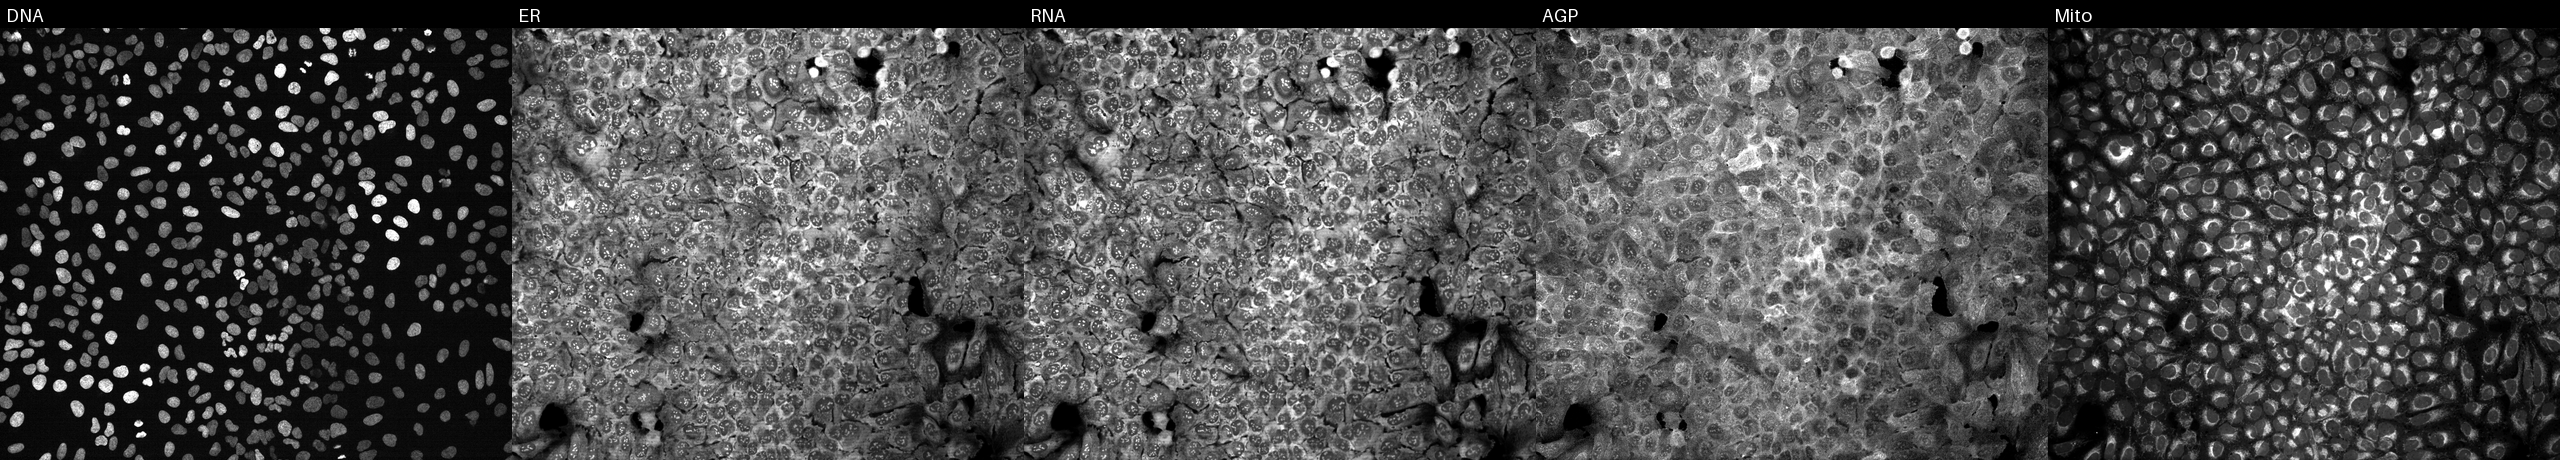
JUMP Cell Painting — CRISPR plate. U2OS cells with no CRISPR guide (negative control) (JUMP id JCP2022_800001). Panels show, left to right, DNA (nuclei); ER (endoplasmic reticulum); RNA (nucleoli and cytoplasmic RNA); AGP (actin cytoskeleton, Golgi, and plasma membrane); Mito (mitochondria).